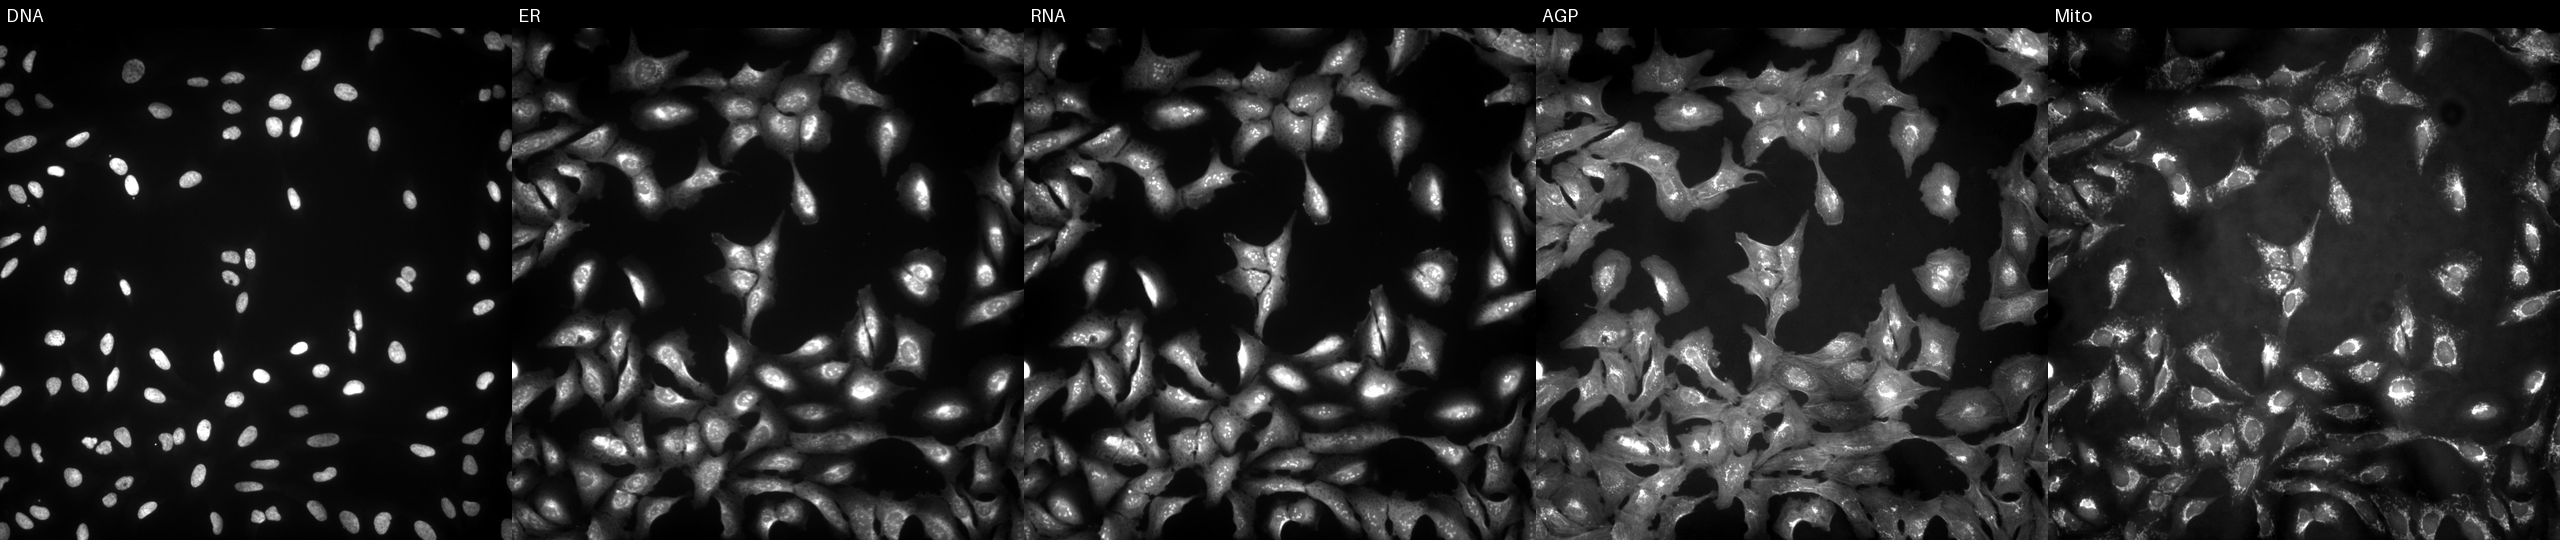
This image strip shows the five Cell Painting channels for a single field of U2OS cells overexpressing CNP via ORF transduction (JUMP id JCP2022_914388). Channels (left→right): DNA (nuclei); ER (endoplasmic reticulum); RNA (nucleoli and cytoplasmic RNA); AGP (actin cytoskeleton, Golgi, and plasma membrane); Mito (mitochondria). Source 4, plate BR00123506, well A14.